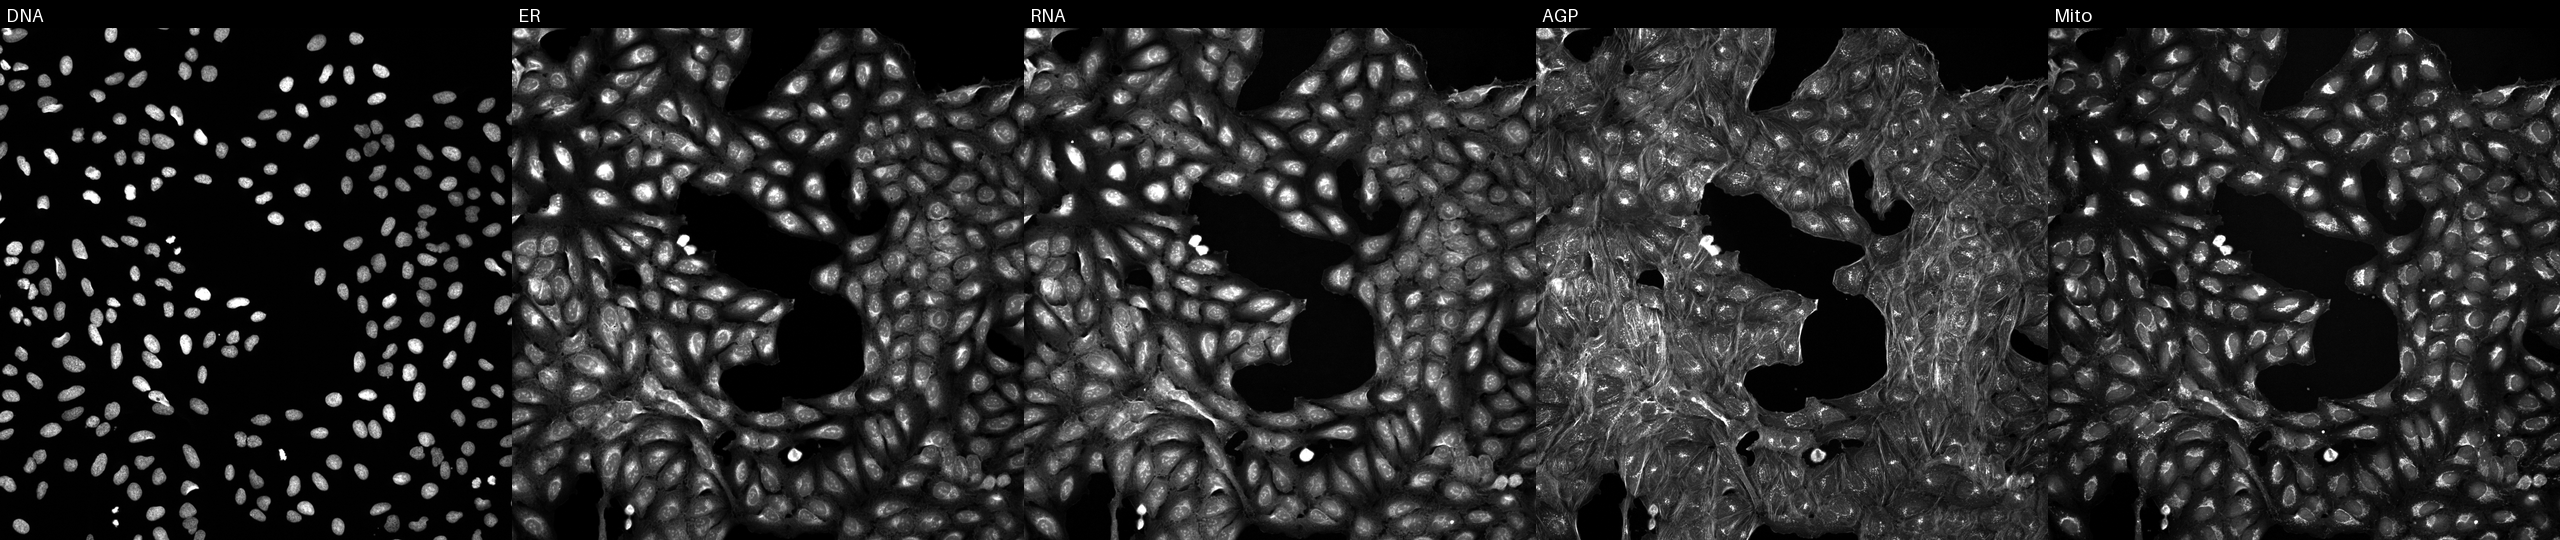
Panels show, left to right, DNA (nuclei); ER (endoplasmic reticulum); RNA (nucleoli and cytoplasmic RNA); AGP (actin cytoskeleton, Golgi, and plasma membrane); Mito (mitochondria). U2OS osteosarcoma cells treated with DMSO vehicle only (negative control) (JUMP id JCP2022_033924). Cell Painting assay, JUMP-CP dataset.